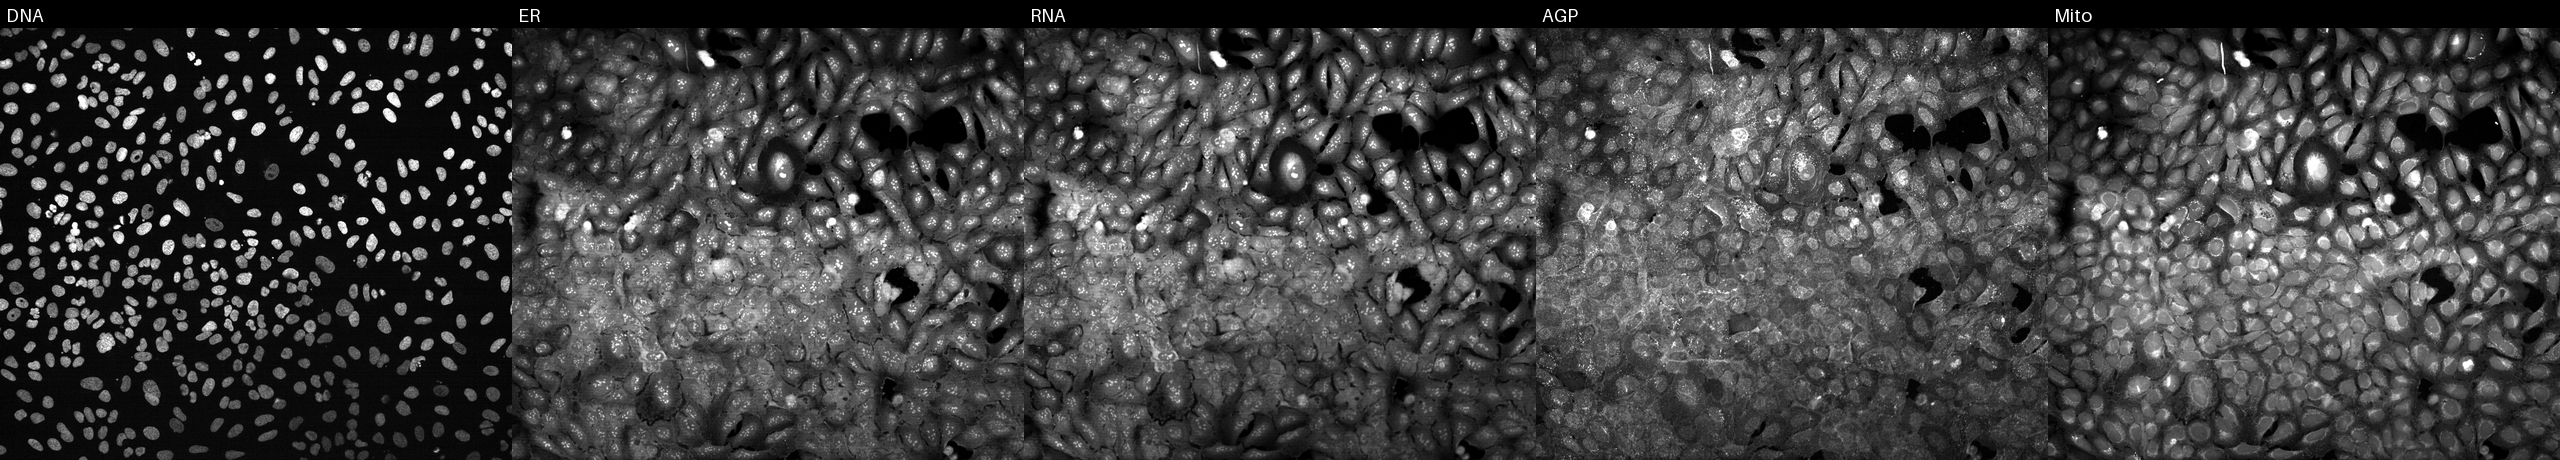
U2OS cells, Cell Painting assay, following CRISPR knockout of IL12RB2. From left to right: Hoechst 33342, concanavalin A, SYTO 14, phalloidin and WGA, MitoTracker. Each panel is percentile-stretched 16-bit fluorescence.